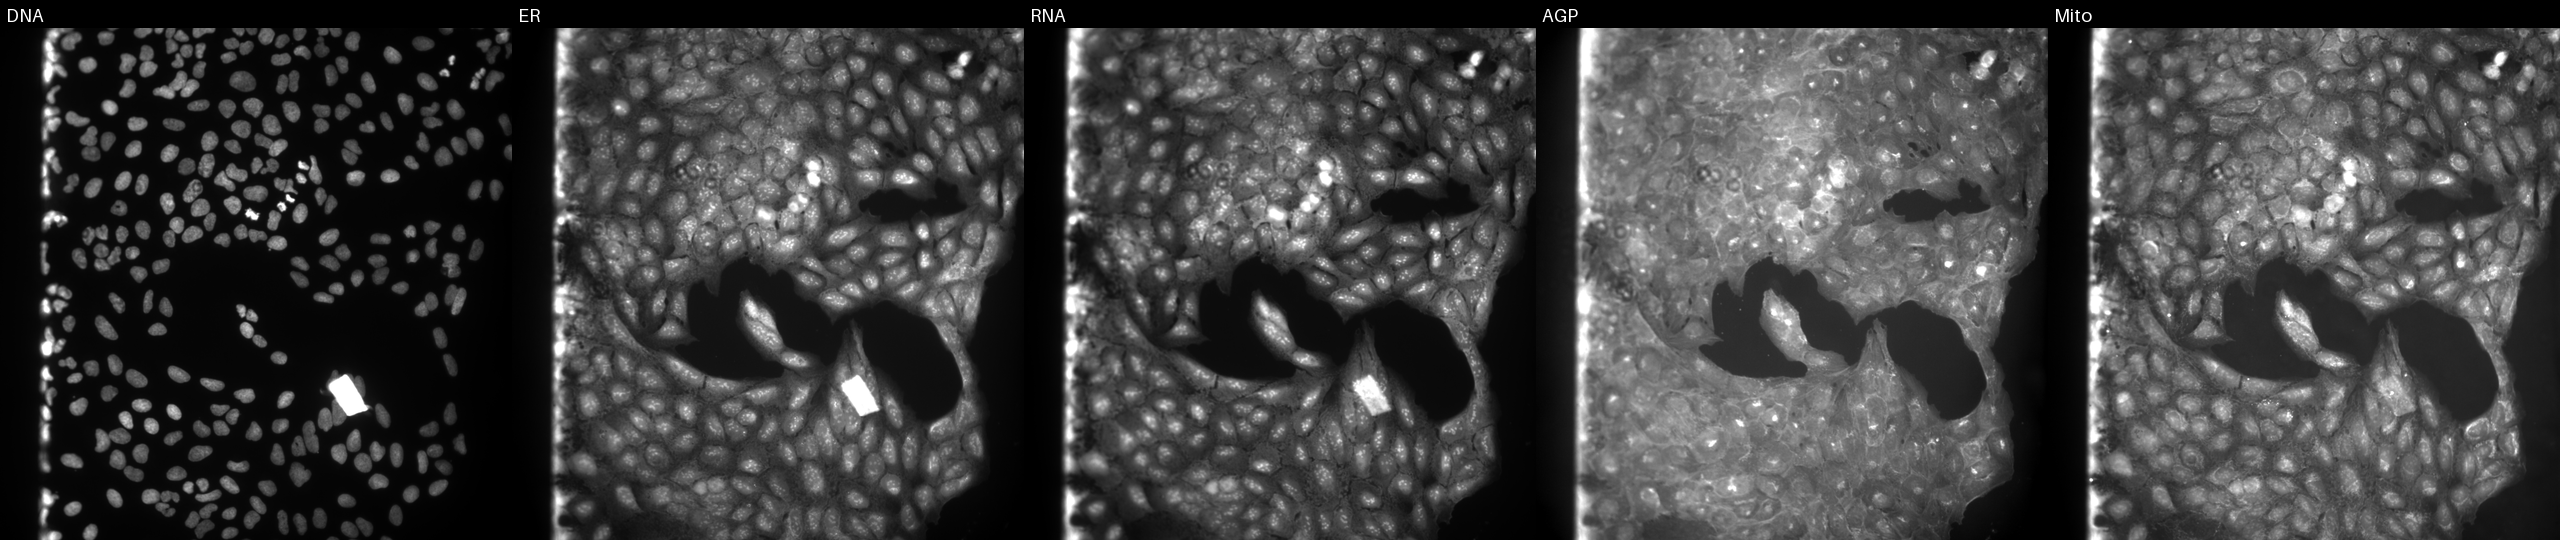
JUMP Cell Painting — COMPOUND plate. U2OS cells treated with a small-molecule compound (InChIKey KWKWMNALQRRFJP-UHFFFAOYSA-N) [SMILES: O=[N+]([O-])c1ccc(COn2nnc3ccccc32)cc1] (JUMP id JCP2022_047442). From left to right: Hoechst 33342, concanavalin A, SYTO 14, phalloidin and WGA, MitoTracker. Source 9, plate GR00003382, well F03.